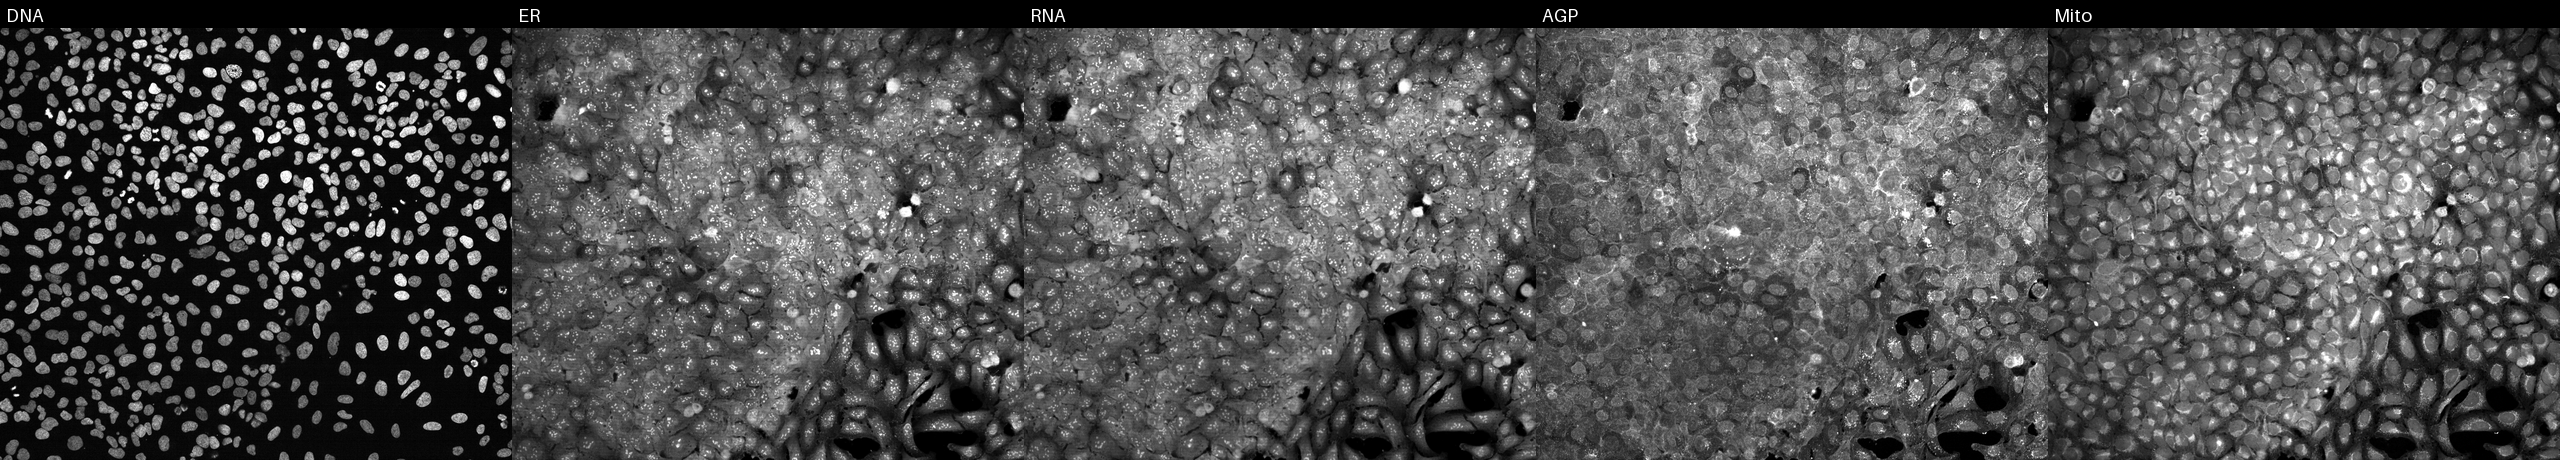
This image strip shows the five Cell Painting channels for a single field of U2OS cells with CD3G knocked out by CRISPR. The five panels, left to right, show Hoechst 33342, concanavalin A, SYTO 14, phalloidin and WGA, MitoTracker.